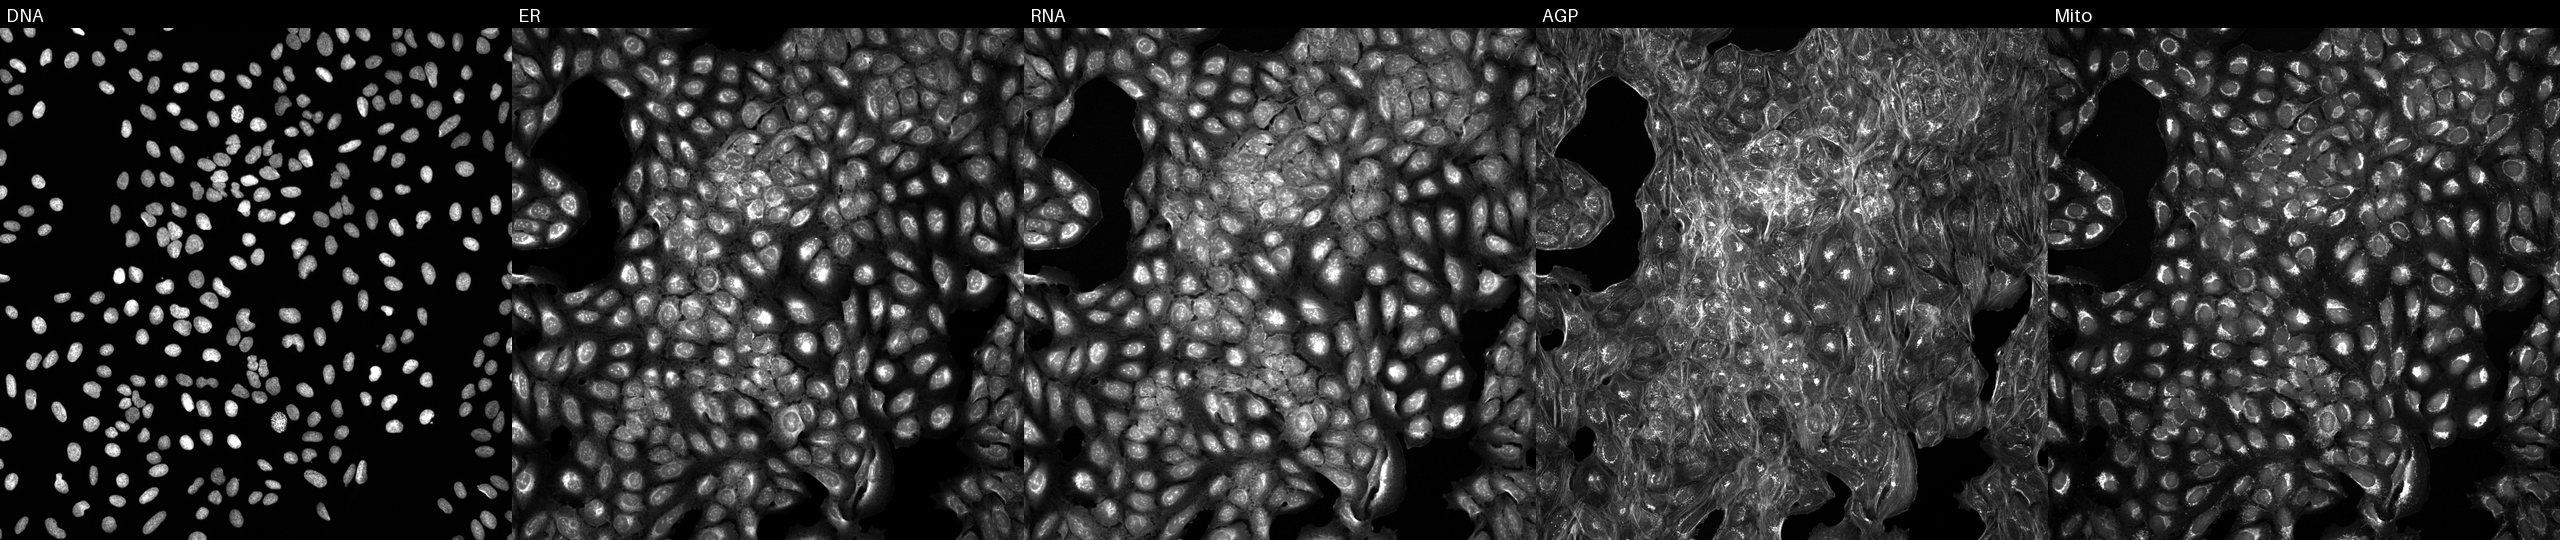
This image strip shows the five Cell Painting channels for a single field of U2OS cells exposed to a small-molecule compound (InChIKey MVCQKIKWYUURMU-UHFFFAOYSA-N) [SMILES: CCCCCCCCCCCCCCCCOc1nc2ccc(C)cc2c(=O)o1]. Channels (left→right): Hoechst 33342, concanavalin A, SYTO 14, phalloidin and WGA, MitoTracker. Source 5, plate ACPJUM012, well G11.